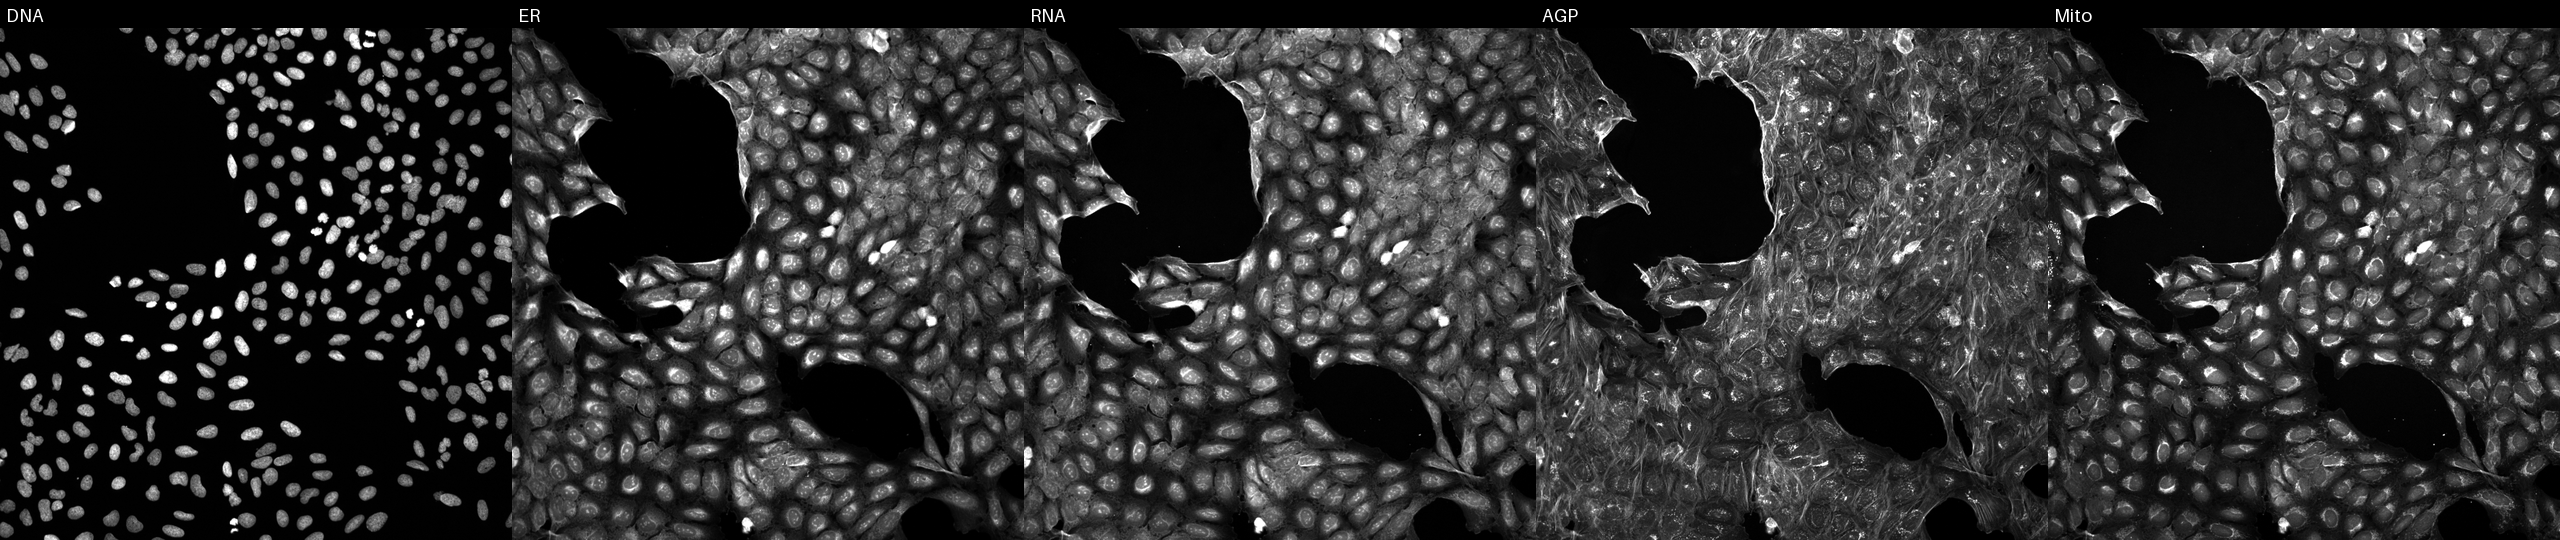
U2OS cells, Cell Painting assay, treated with a small-molecule compound (JUMP id JCP2022_094919). Panels show, left to right, DNA (nuclei); ER (endoplasmic reticulum); RNA (nucleoli and cytoplasmic RNA); AGP (actin cytoskeleton, Golgi, and plasma membrane); Mito (mitochondria). Each panel is percentile-stretched 16-bit fluorescence. Source 5, plate APTJUM106, well E03.